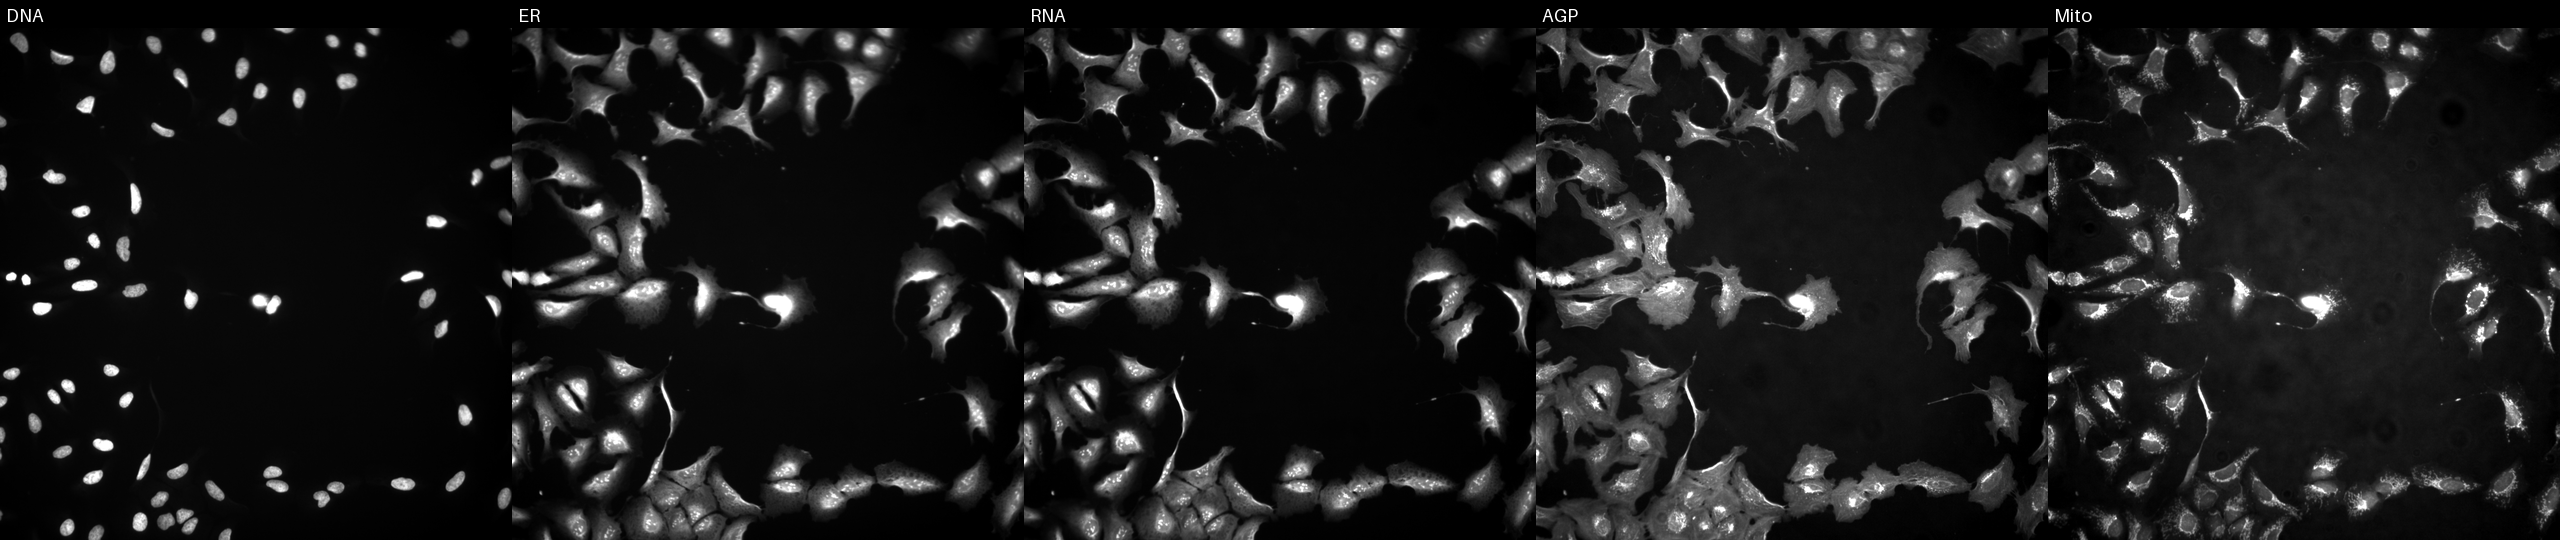
JUMP Cell Painting — ORF plate. U2OS cells overexpressing NOCT via ORF transduction. Channels (left→right): Hoechst 33342, concanavalin A, SYTO 14, phalloidin and WGA, MitoTracker. Source 4, plate BR00117035, well B18.